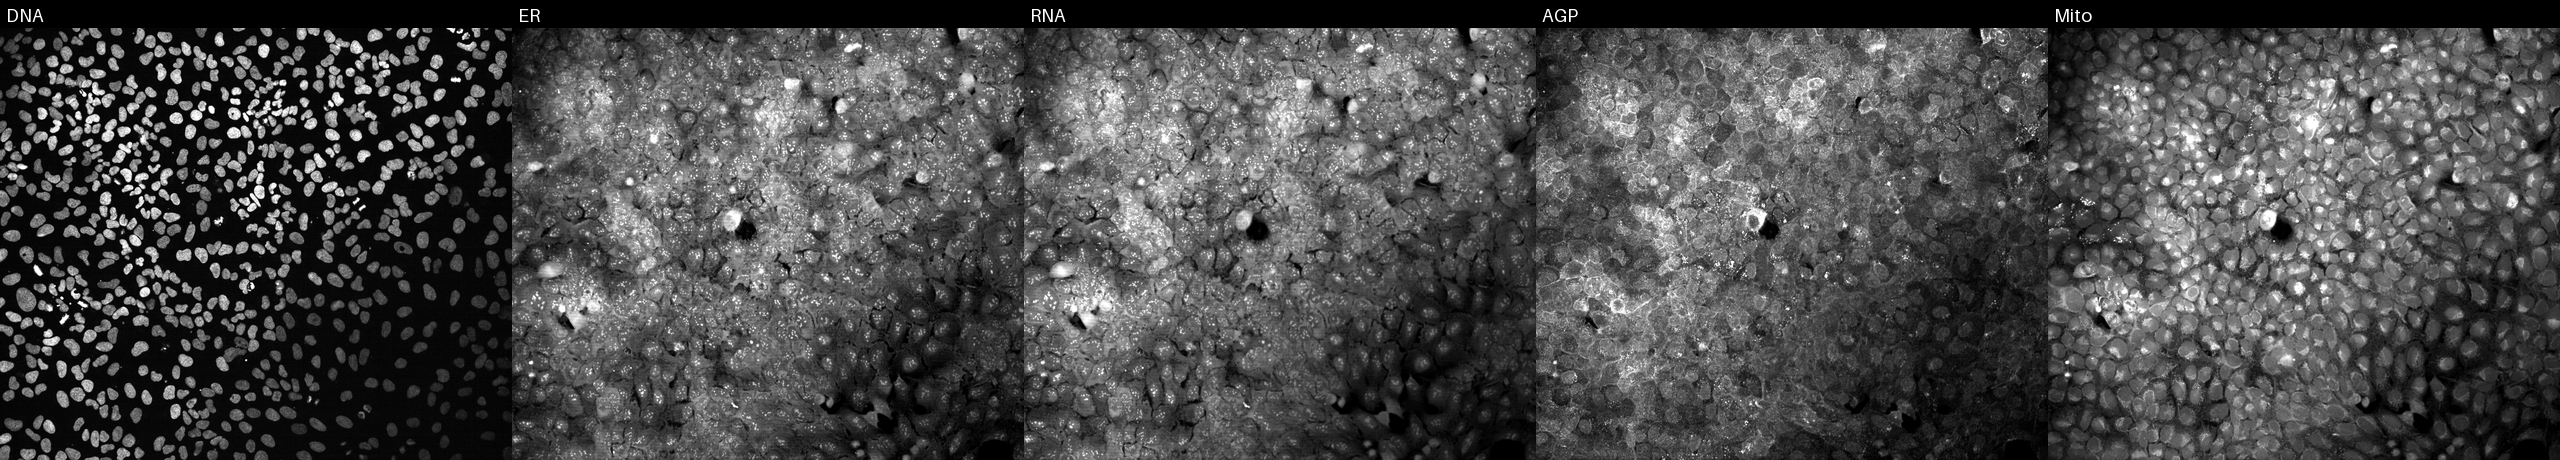
High-content fluorescence microscopy (Cell Painting). Cell line: U2OS. Perturbation: with a non-targeting CRISPR guide (negative control). From left to right: DNA, ER, RNA, AGP, and Mito.